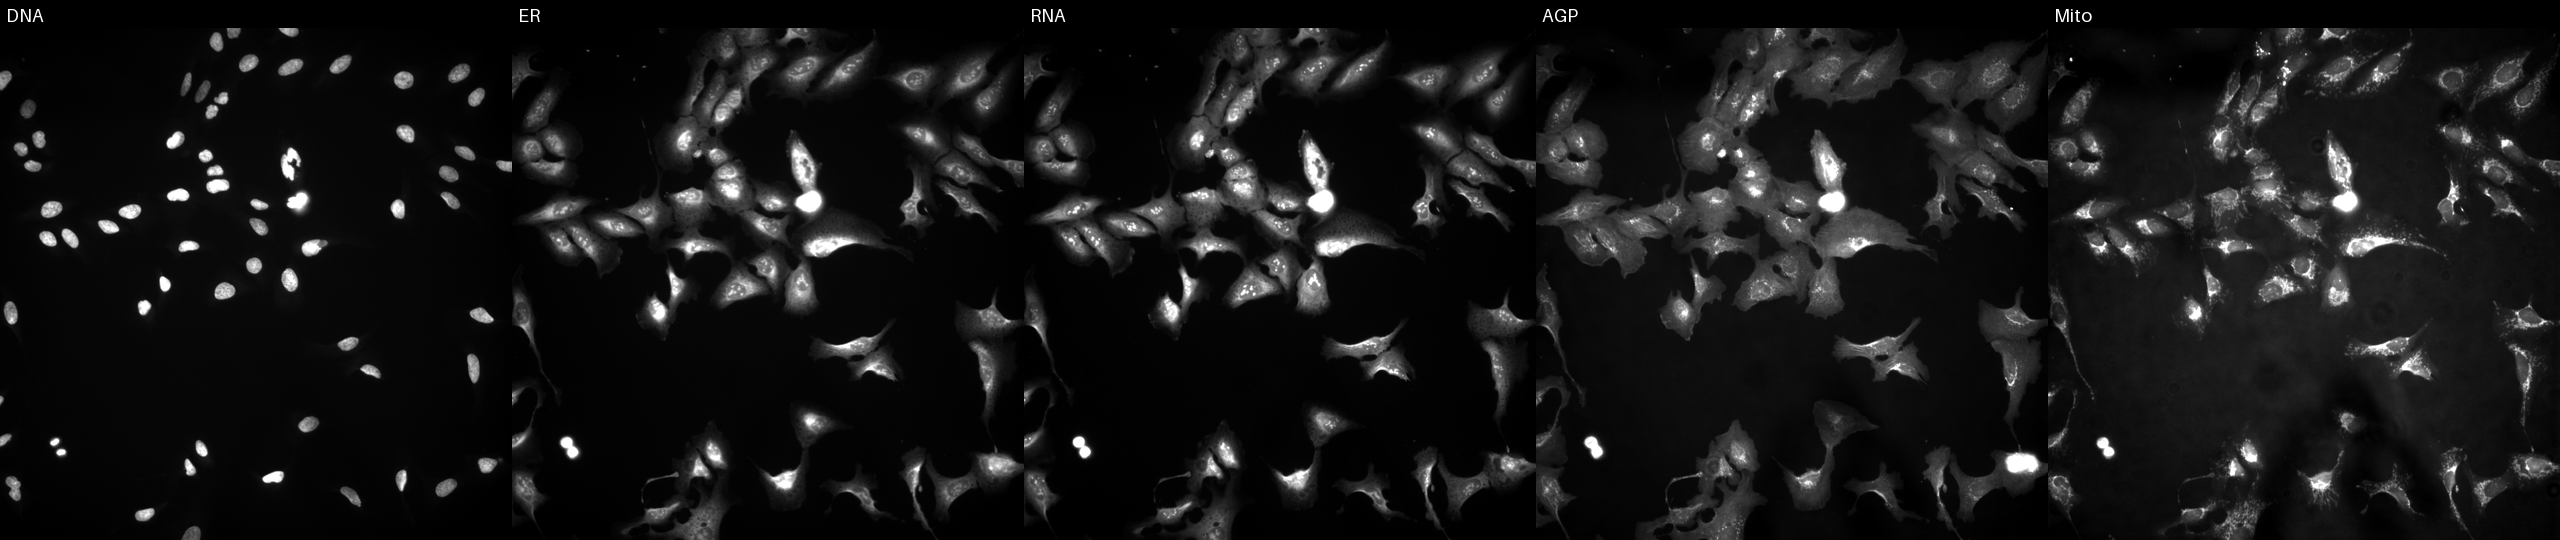
Panels show, left to right, DNA (nuclei); ER (endoplasmic reticulum); RNA (nucleoli and cytoplasmic RNA); AGP (actin cytoskeleton, Golgi, and plasma membrane); Mito (mitochondria). U2OS osteosarcoma cells with VILL overexpressed (ORF) (JUMP id JCP2022_911127). Cell Painting assay, JUMP-CP dataset. Source 4, plate BR00121543, well K12.